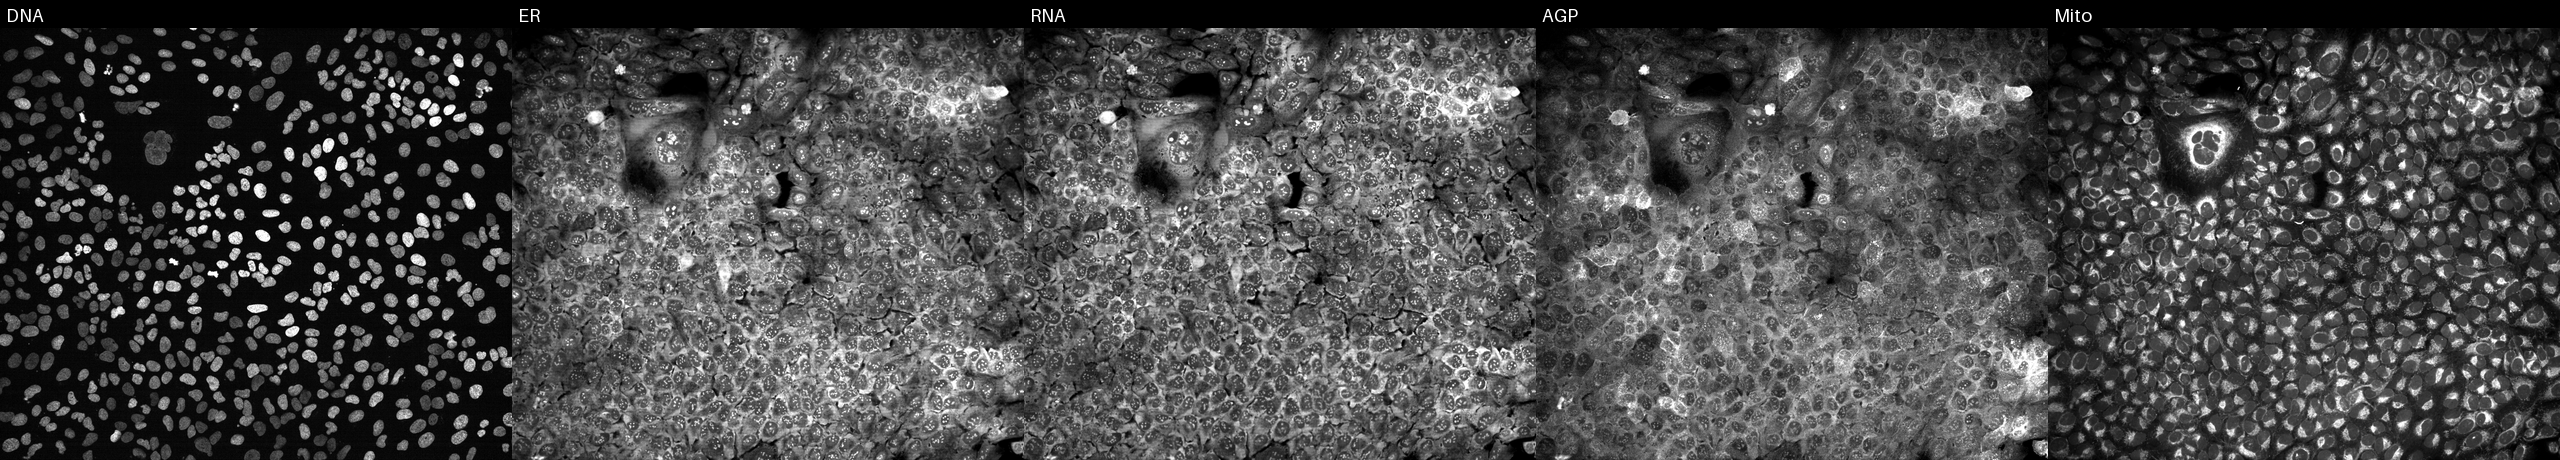
This image strip shows the five Cell Painting channels for a single field of U2OS cells CRISPR-edited to disrupt ADCK3 (JUMP id JCP2022_800211). Panels show, left to right, DNA (nuclei); ER (endoplasmic reticulum); RNA (nucleoli and cytoplasmic RNA); AGP (actin cytoskeleton, Golgi, and plasma membrane); Mito (mitochondria). Source 13, plate CP-CC9-R4-03, well N10.